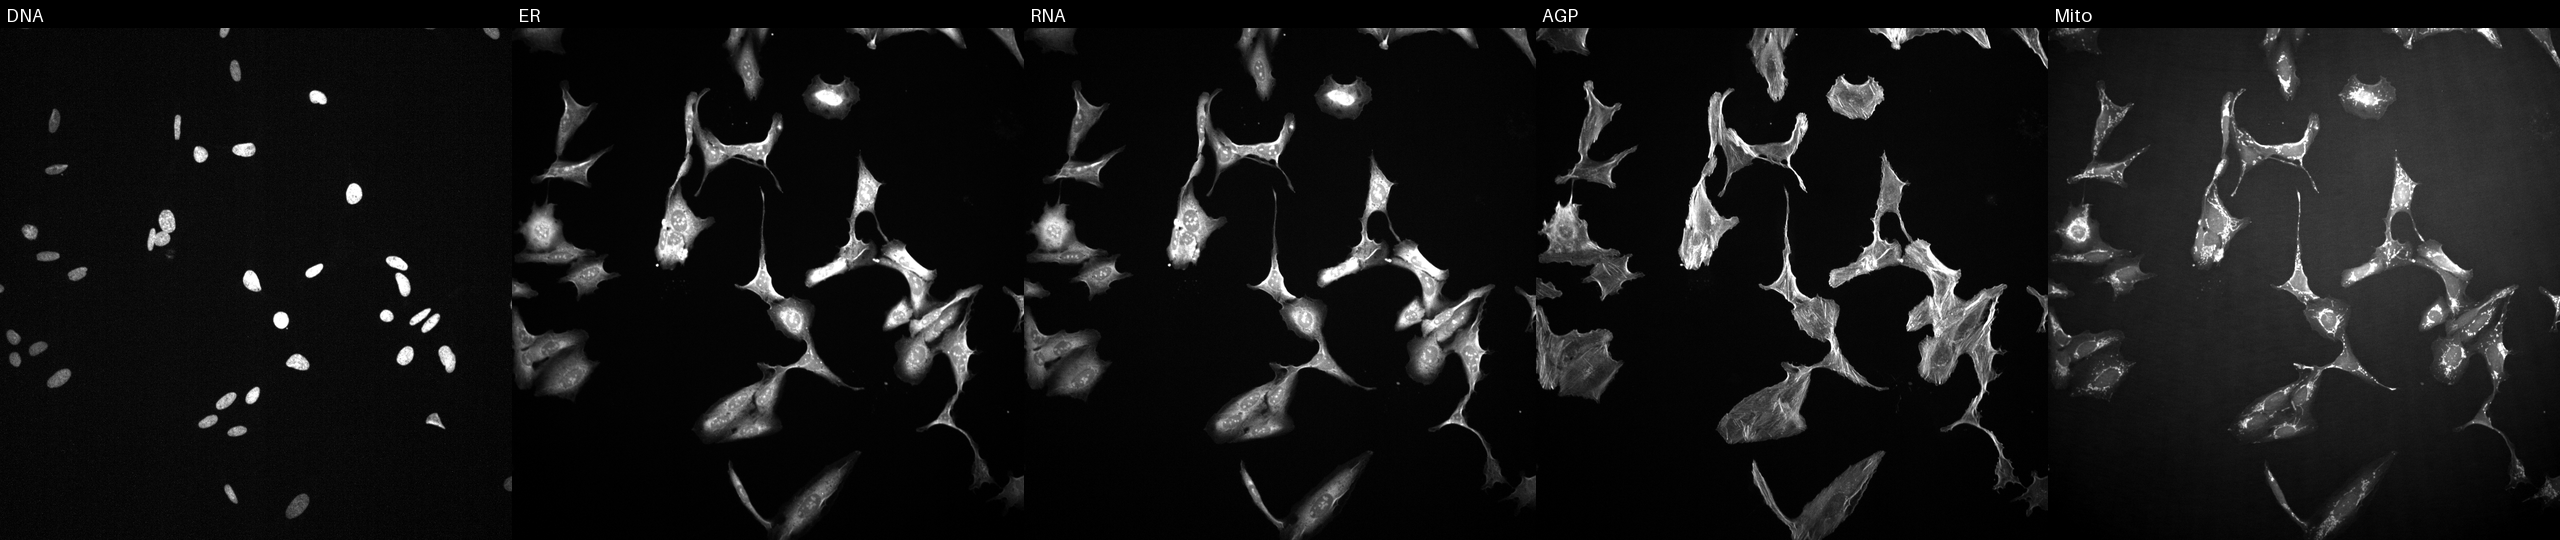
High-content fluorescence microscopy (Cell Painting). Cell line: U2OS. Perturbation: treated with a small-molecule compound [SMILES: CC1CC(C)C(=O)C(C(O)CC2CC(=O)NC(=O)C2)C1]. Channels (left→right): Hoechst 33342, concanavalin A, SYTO 14, phalloidin and WGA, MitoTracker.